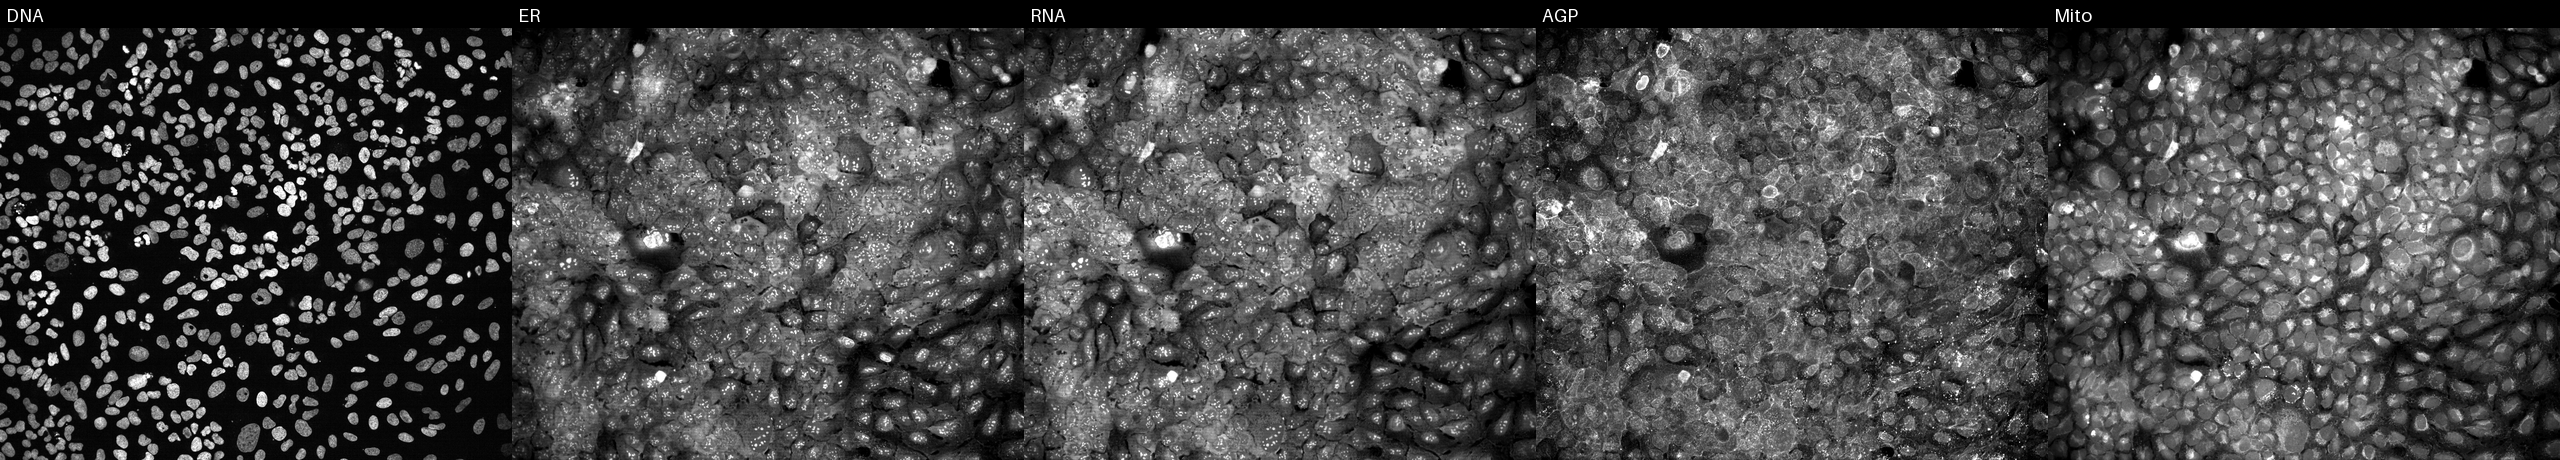
High-content fluorescence microscopy (Cell Painting). Cell line: U2OS. Perturbation: CRISPR-edited to disrupt LIPM (JUMP id JCP2022_803853). Channels (left→right): Hoechst 33342, concanavalin A, SYTO 14, phalloidin and WGA, MitoTracker.